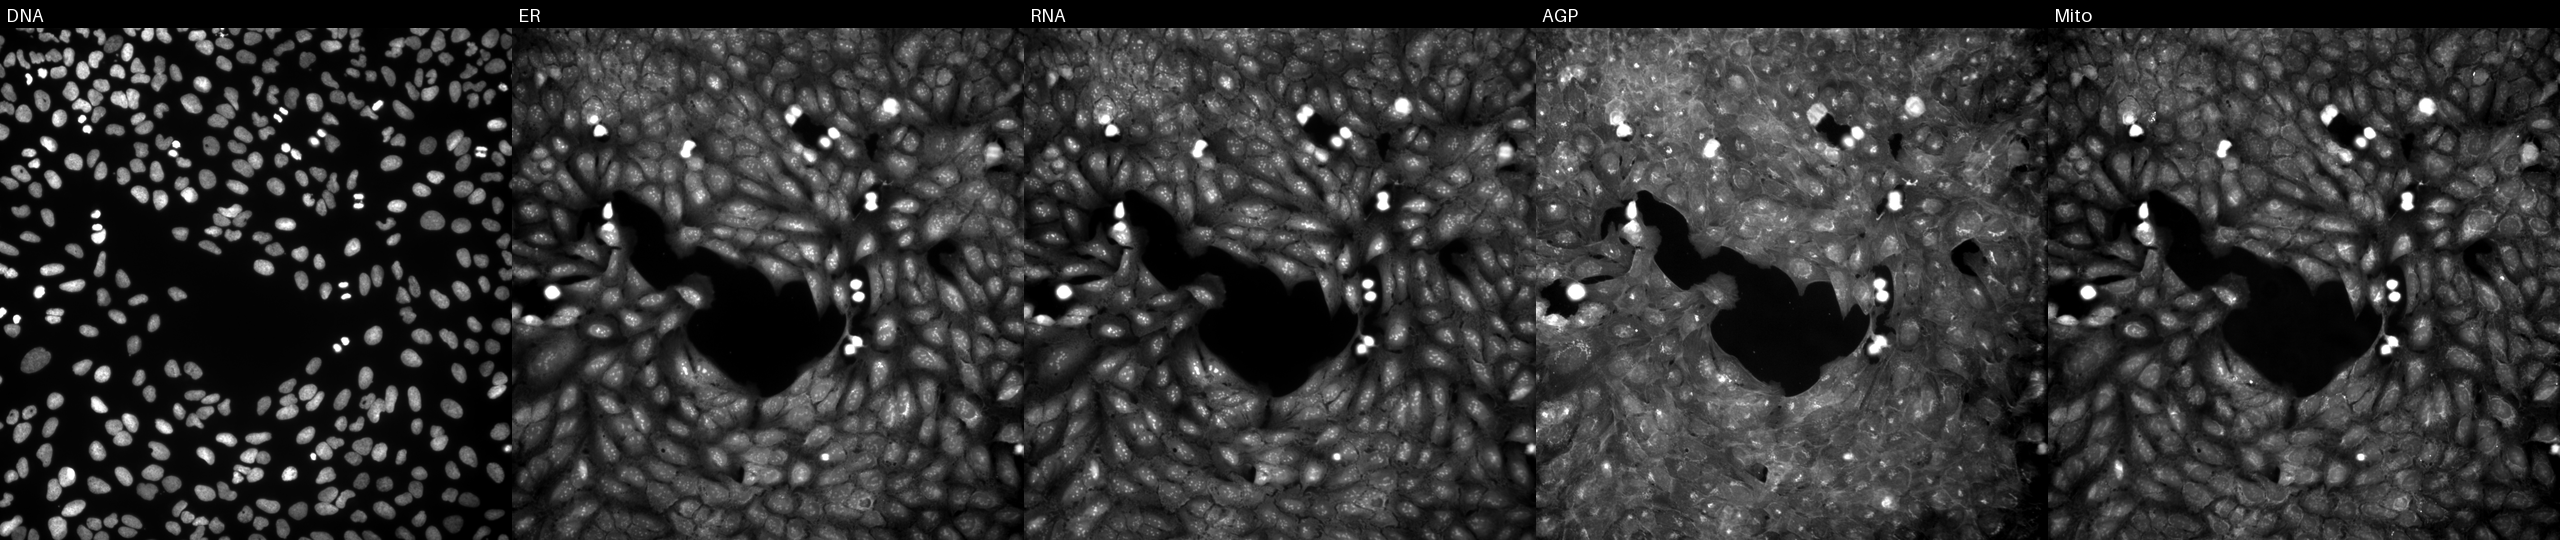
High-content fluorescence microscopy (Cell Painting). Cell line: U2OS. Perturbation: treated with a small-molecule compound (InChIKey IELBMTPOEINEAN-UHFFFAOYSA-N). From left to right: Hoechst 33342, concanavalin A, SYTO 14, phalloidin and WGA, MitoTracker.